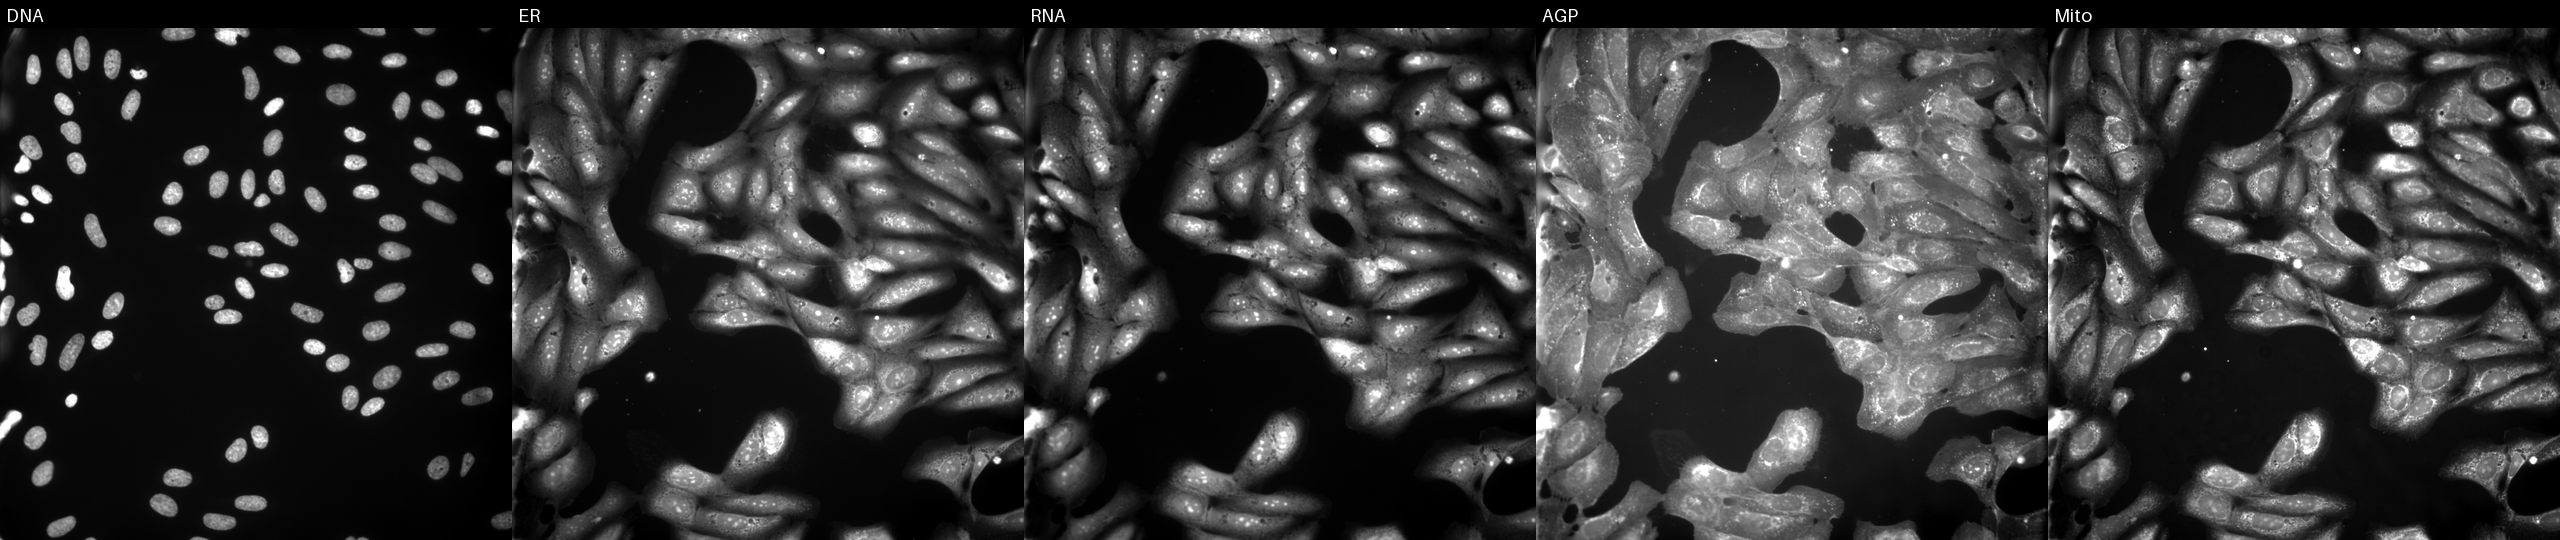
High-content fluorescence microscopy (Cell Painting). Cell line: U2OS. Perturbation: exposed to a small-molecule compound [SMILES: CN(C)CCCN=c1[nH]n2c(=O)c3ccccc3nc2c2ccccc12]. Panels show, left to right, Hoechst 33342, concanavalin A, SYTO 14, phalloidin and WGA, MitoTracker. Source 9, plate GR00003381, well T10.